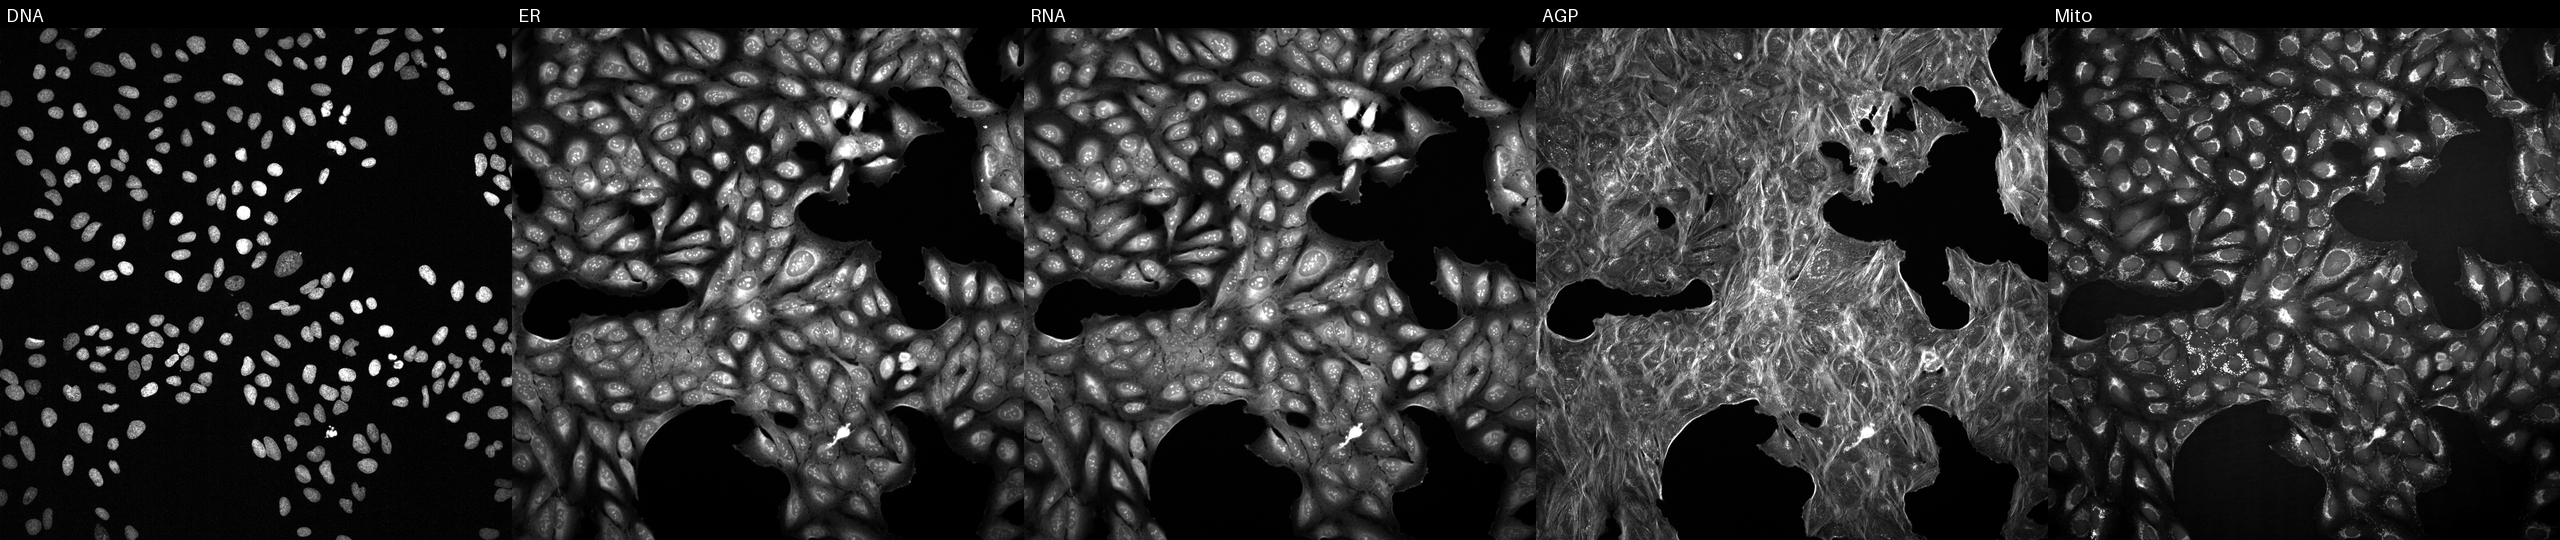
This image strip shows the five Cell Painting channels for a single field of U2OS cells exposed to a small-molecule compound (JUMP id JCP2022_045705). Channels (left→right): DNA (nuclei); ER (endoplasmic reticulum); RNA (nucleoli and cytoplasmic RNA); AGP (actin cytoskeleton, Golgi, and plasma membrane); Mito (mitochondria).